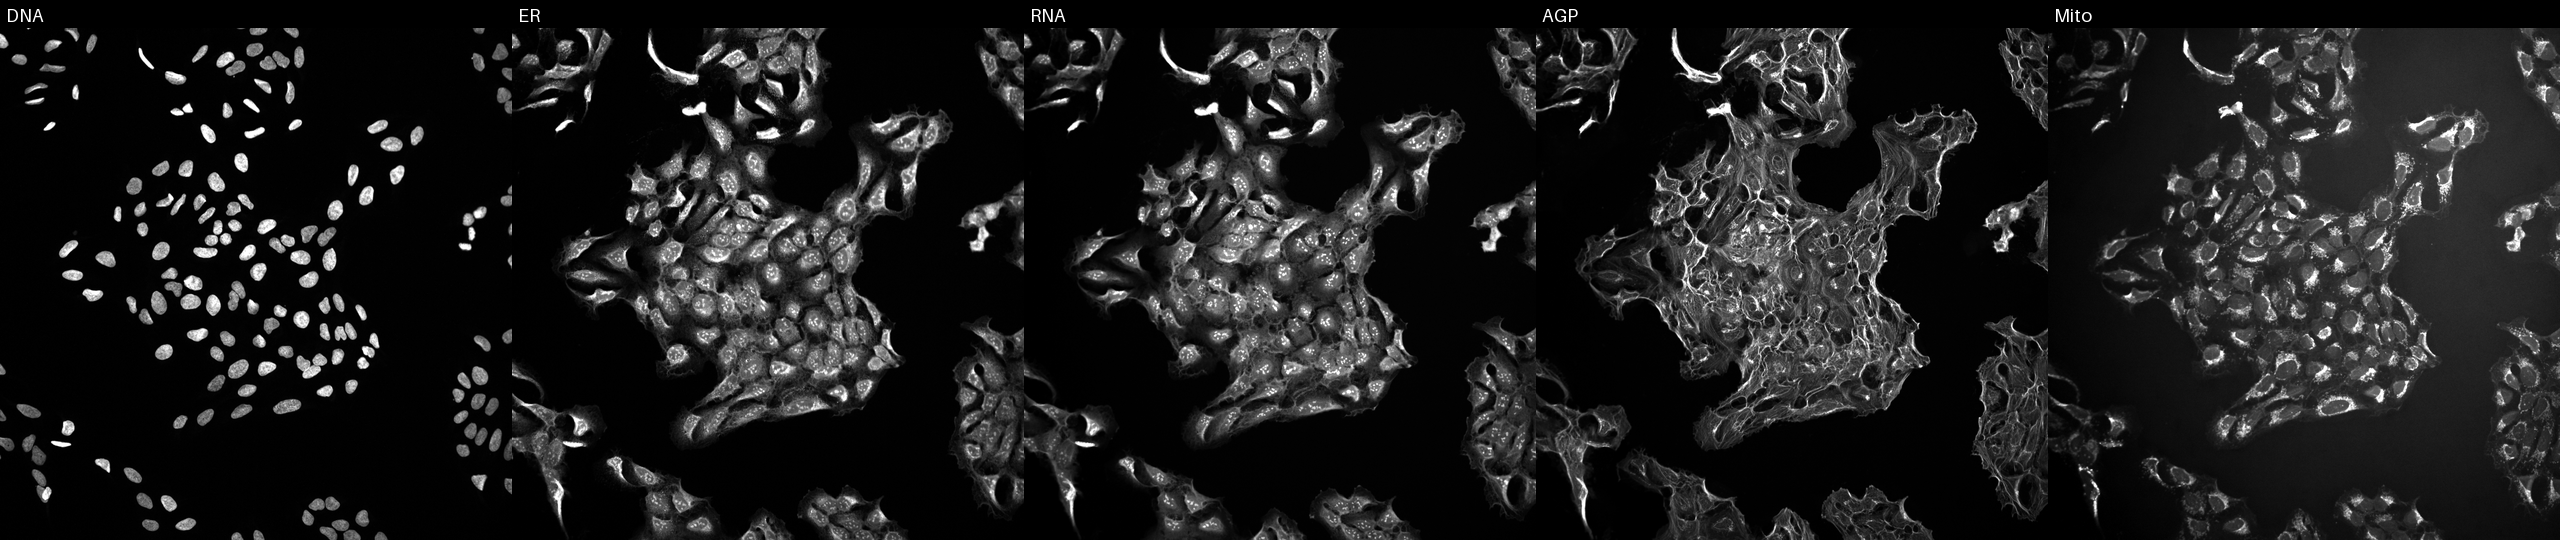
The five panels, left to right, show DNA (nuclei); ER (endoplasmic reticulum); RNA (nucleoli and cytoplasmic RNA); AGP (actin cytoskeleton, Golgi, and plasma membrane); Mito (mitochondria). U2OS osteosarcoma cells exposed to DMSO alone as a negative control. Cell Painting assay, JUMP-CP dataset.